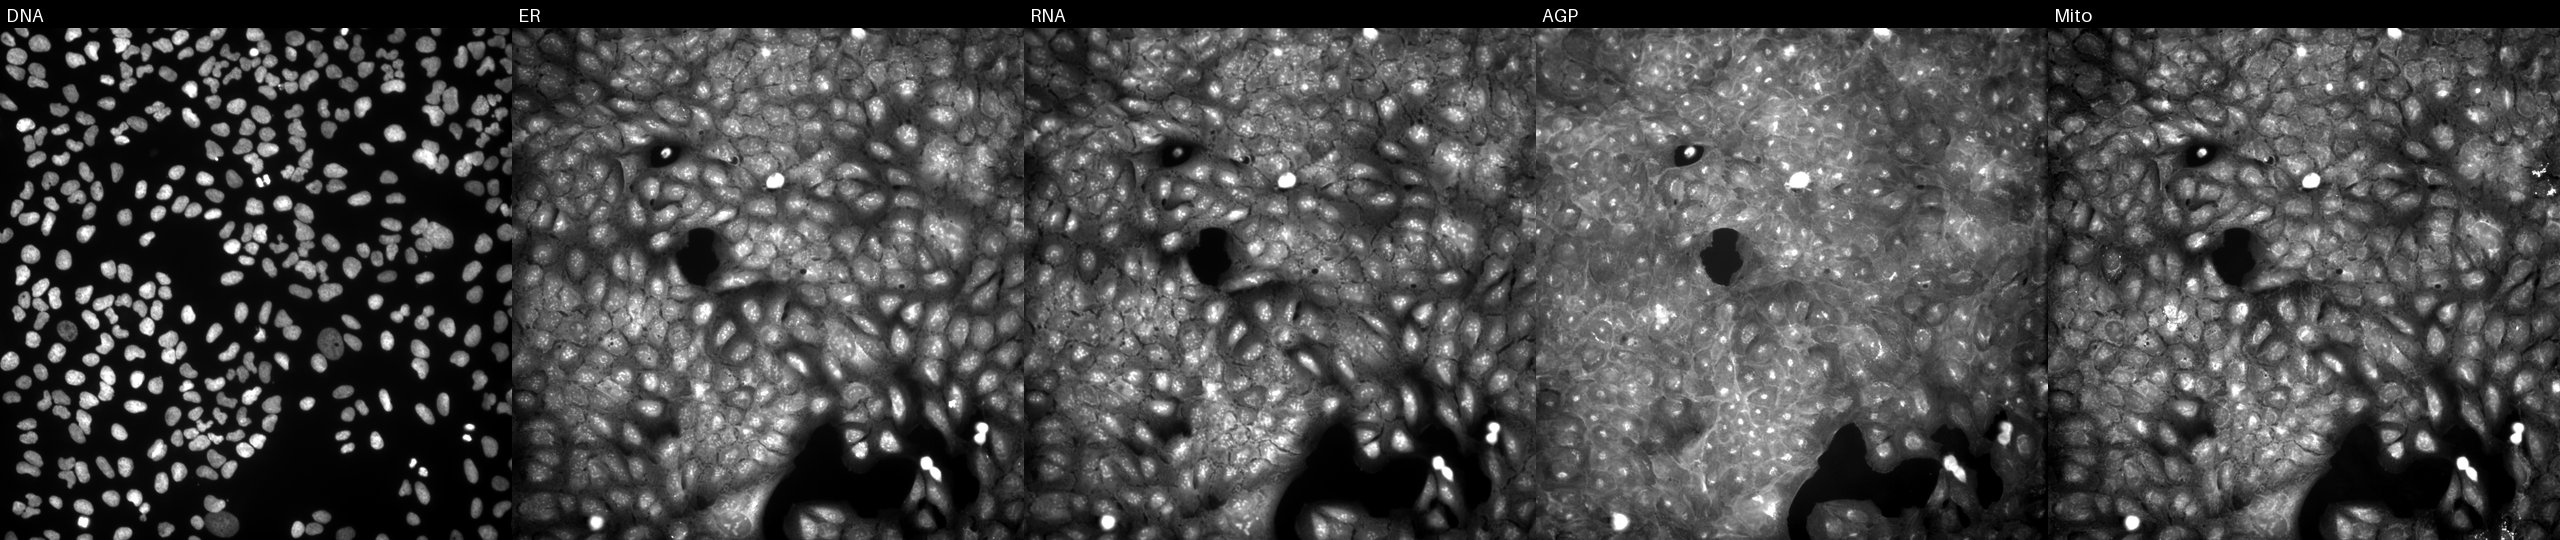
U2OS cells, Cell Painting assay, perturbed with a small-molecule compound (InChIKey CDJKPYLEBBSTGR-UHFFFAOYSA-N). Panels show, left to right, DNA (nuclei); ER (endoplasmic reticulum); RNA (nucleoli and cytoplasmic RNA); AGP (actin cytoskeleton, Golgi, and plasma membrane); Mito (mitochondria). Each panel is percentile-stretched 16-bit fluorescence. Source 9, plate GR00003382, well I30.